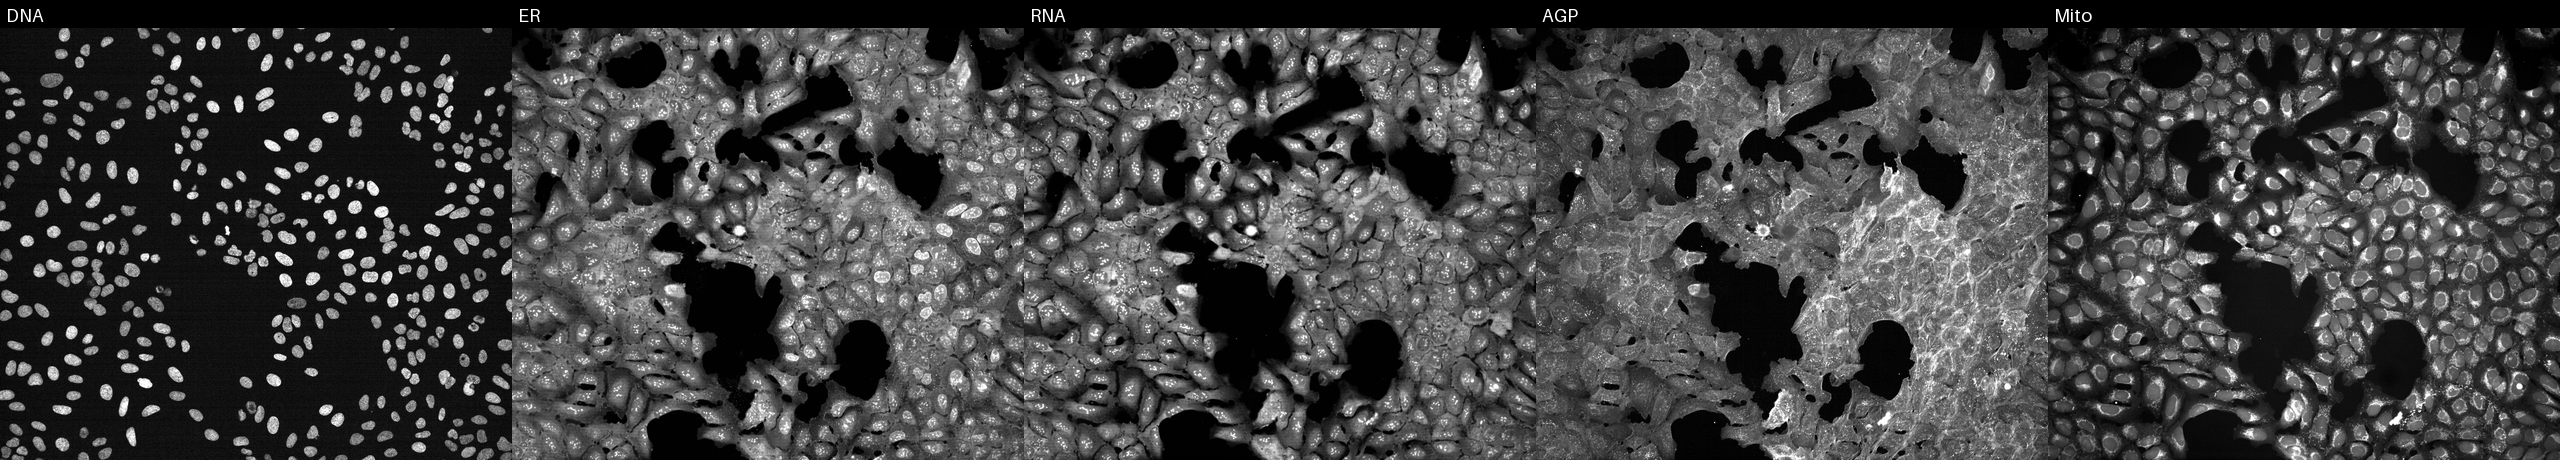
Panels show, left to right, DNA (nuclei); ER (endoplasmic reticulum); RNA (nucleoli and cytoplasmic RNA); AGP (actin cytoskeleton, Golgi, and plasma membrane); Mito (mitochondria). U2OS osteosarcoma cells treated with a small-molecule compound [SMILES: O=[N+]([O-])c1ccc2[nH]c(COCc3nc4cc([N+](=O)[O-])ccc4[nH]3)nc2c1]. Cell Painting assay, JUMP-CP dataset. Source 7, plate CP3-SC1-25, well C14.